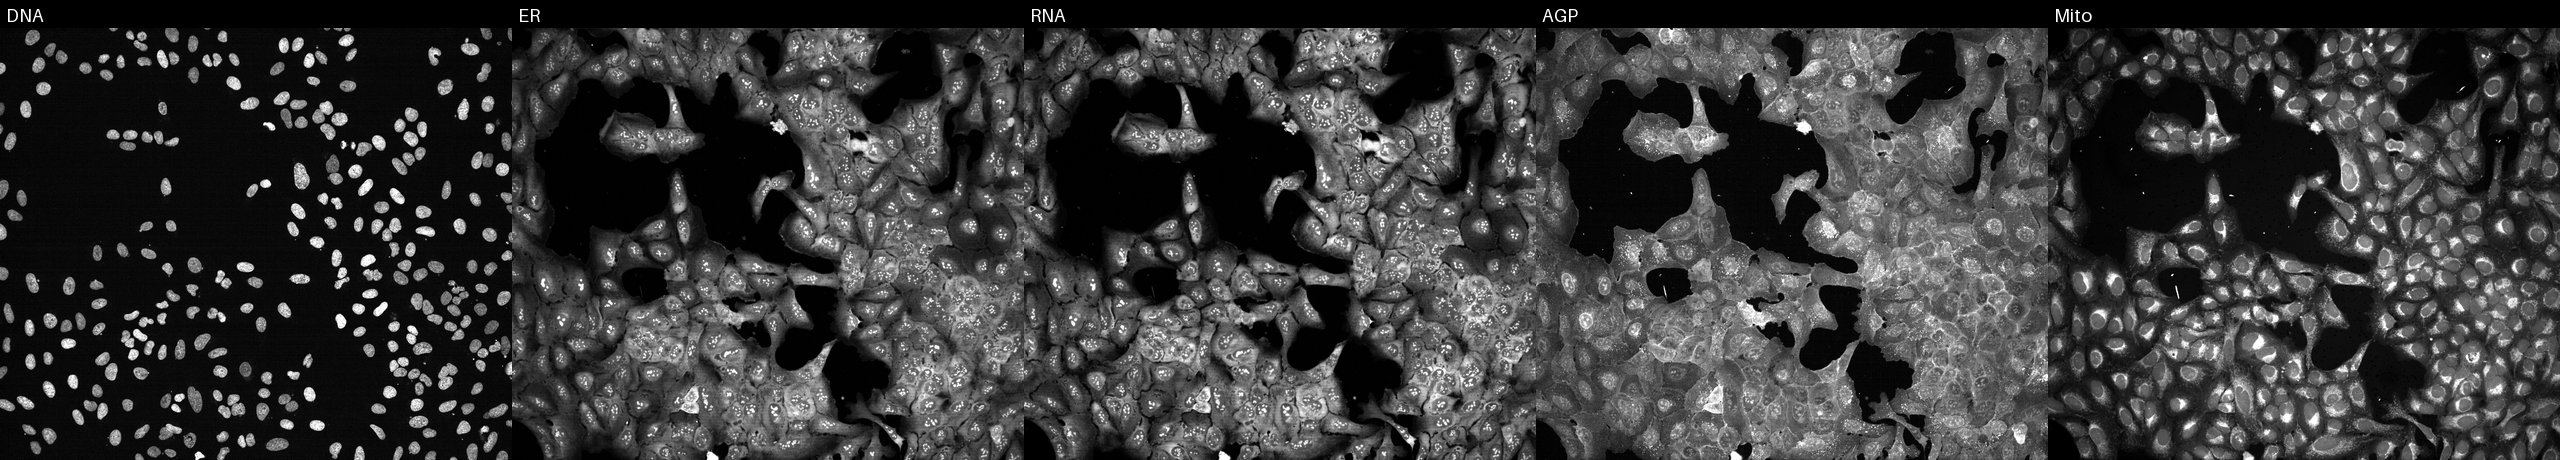
JUMP Cell Painting — CRISPR plate. U2OS cells with SCARB2 knocked out by CRISPR (JUMP id JCP2022_806195). The five panels, left to right, show Hoechst 33342, concanavalin A, SYTO 14, phalloidin and WGA, MitoTracker. Source 13, plate CP-CC9-R5-01, well A13.